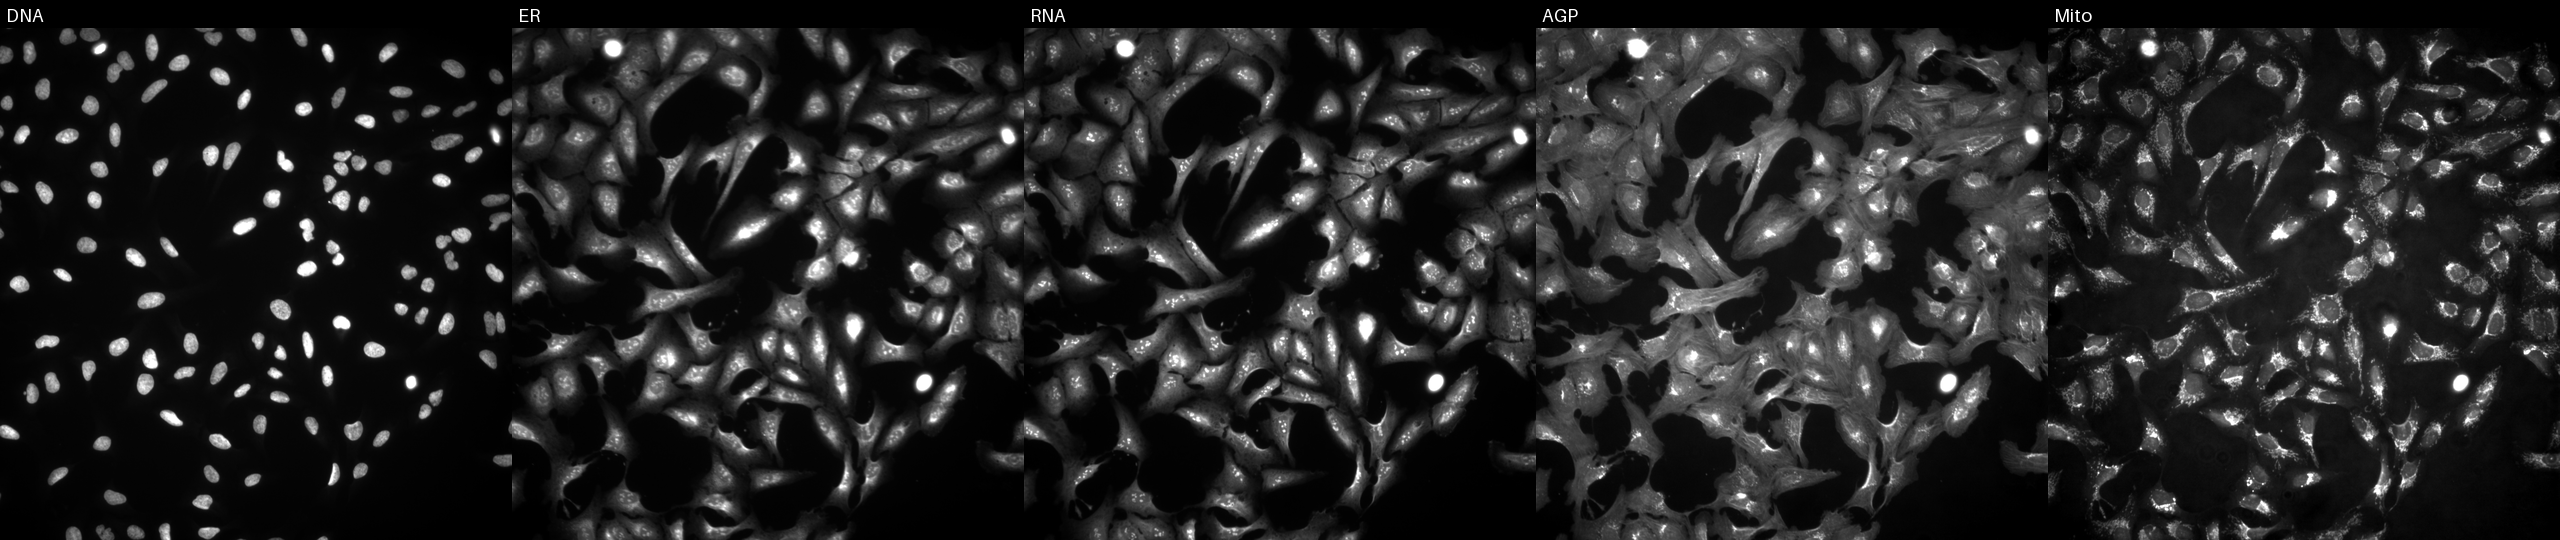
U2OS cells, Cell Painting assay, transduced with an ORF construct for SMPX. The five panels, left to right, show DNA, ER, RNA, AGP, and Mito. Each panel is percentile-stretched 16-bit fluorescence.